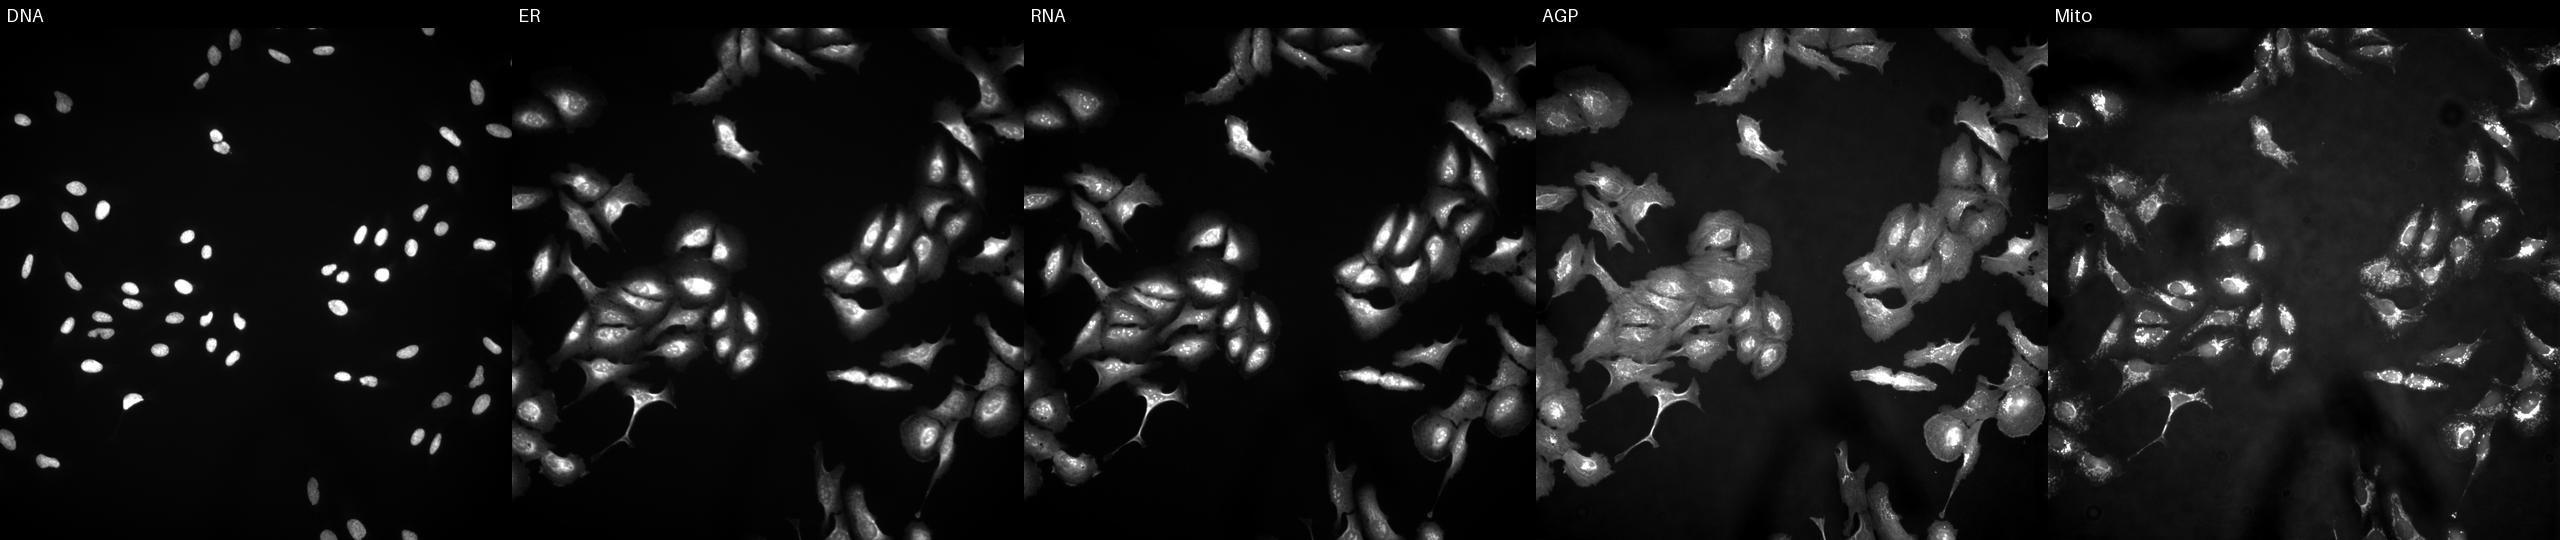
This image strip shows the five Cell Painting channels for a single field of U2OS cells with HEMK1 overexpressed (ORF) (JUMP id JCP2022_907748). Channels (left→right): DNA, ER, RNA, AGP, and Mito. Source 4, plate BR00121543, well P13.